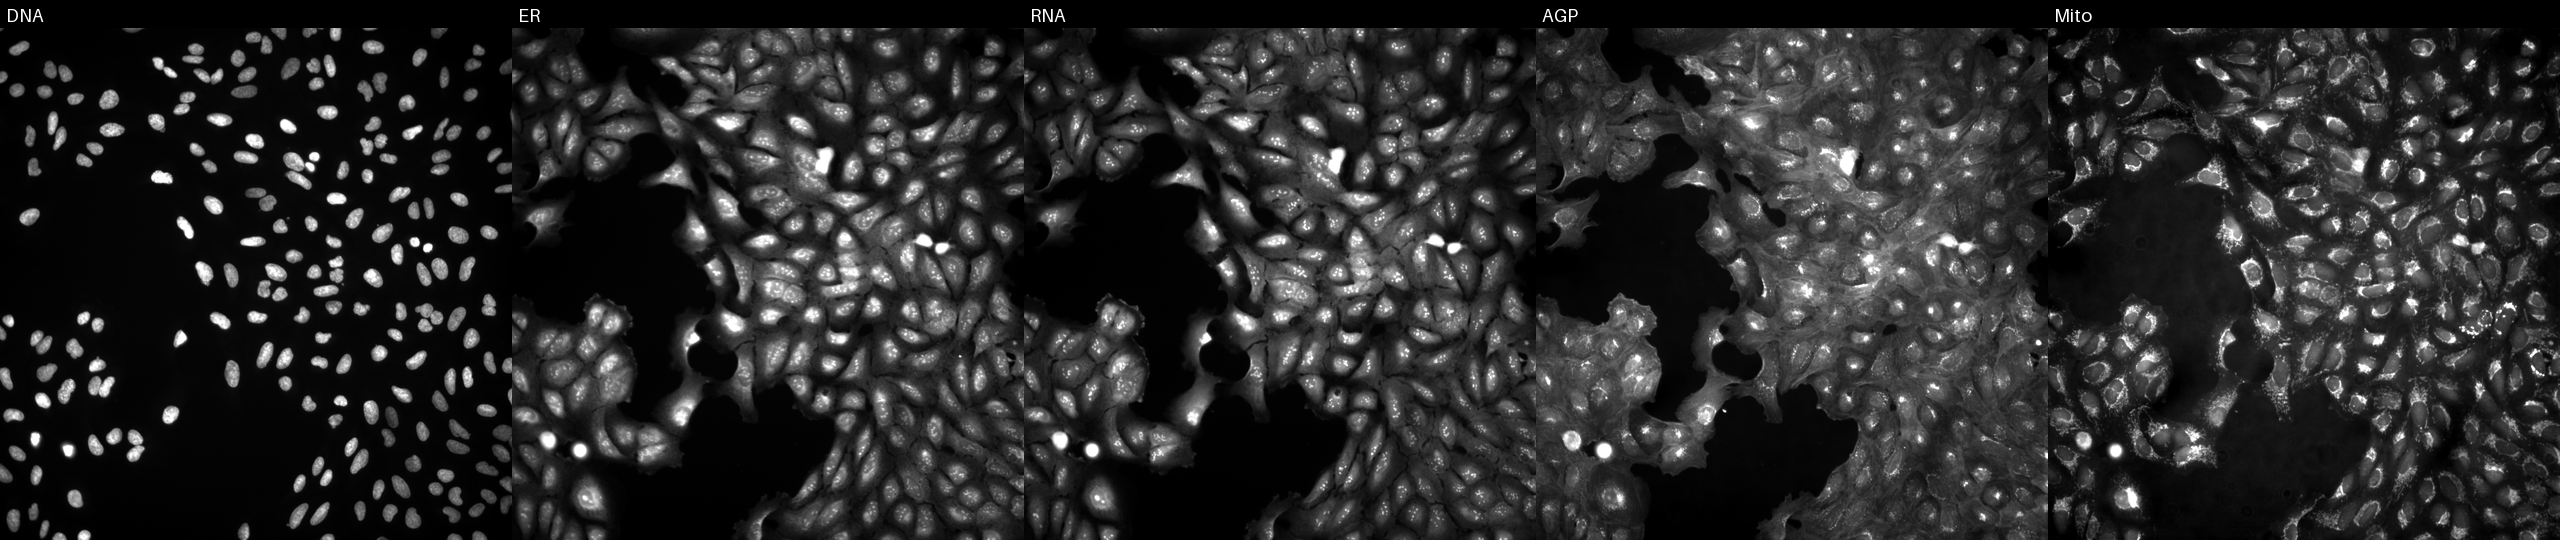
U2OS cells, Cell Painting assay, untreated (empty-well control). From left to right: DNA, ER, RNA, AGP, and Mito. Each panel is percentile-stretched 16-bit fluorescence.